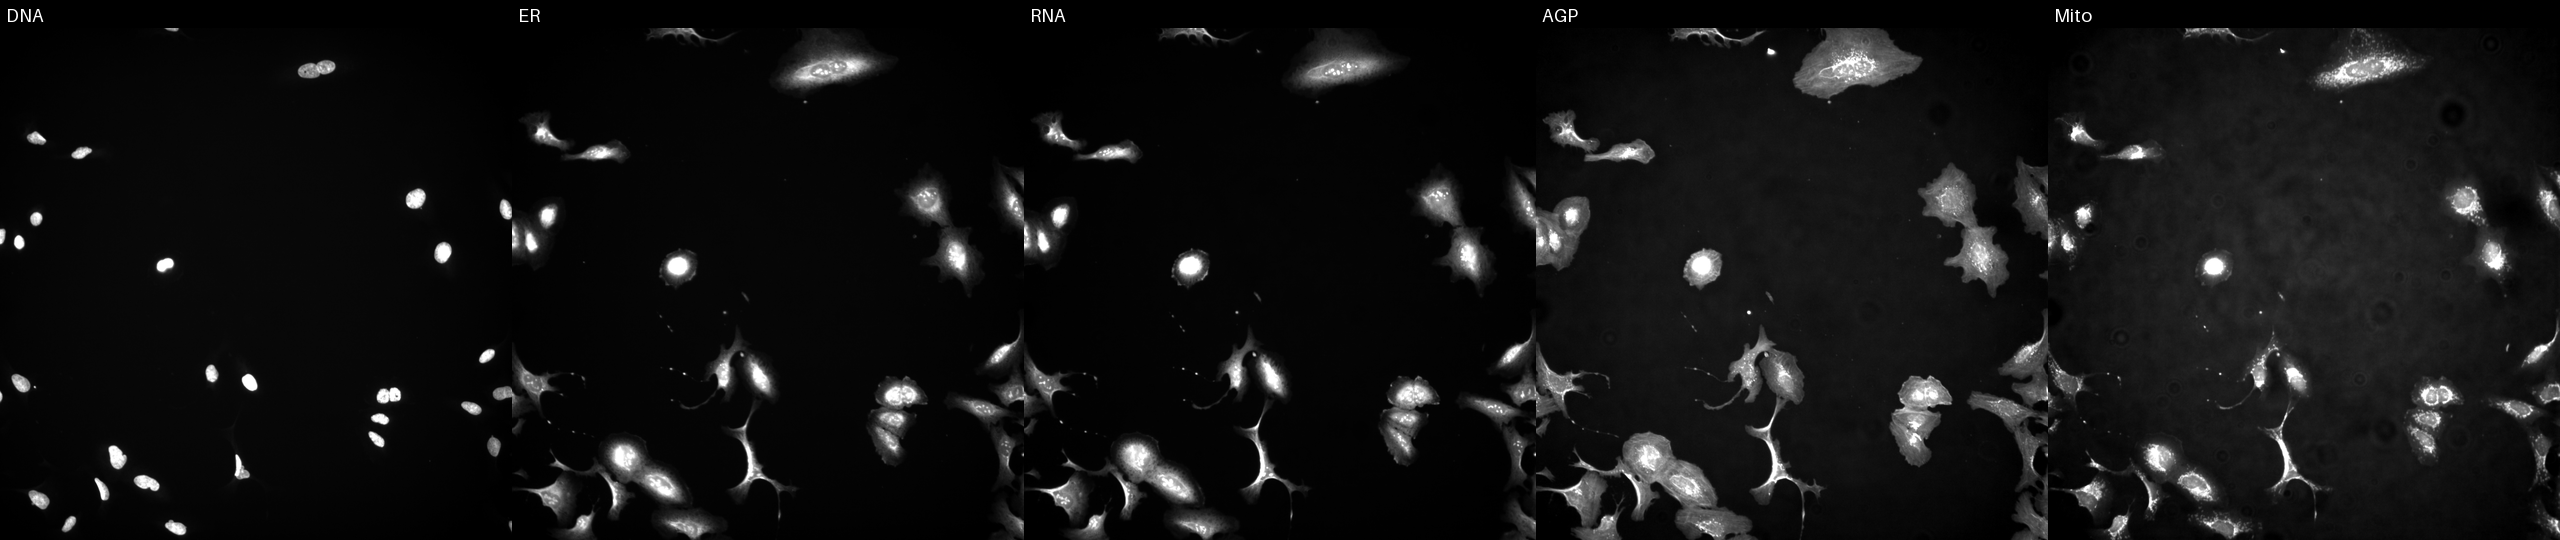
High-content fluorescence microscopy (Cell Painting). Cell line: U2OS. Perturbation: with ZAP70 overexpressed (ORF). Channels (left→right): DNA, ER, RNA, AGP, and Mito. Source 4, plate BR00123945, well I08.